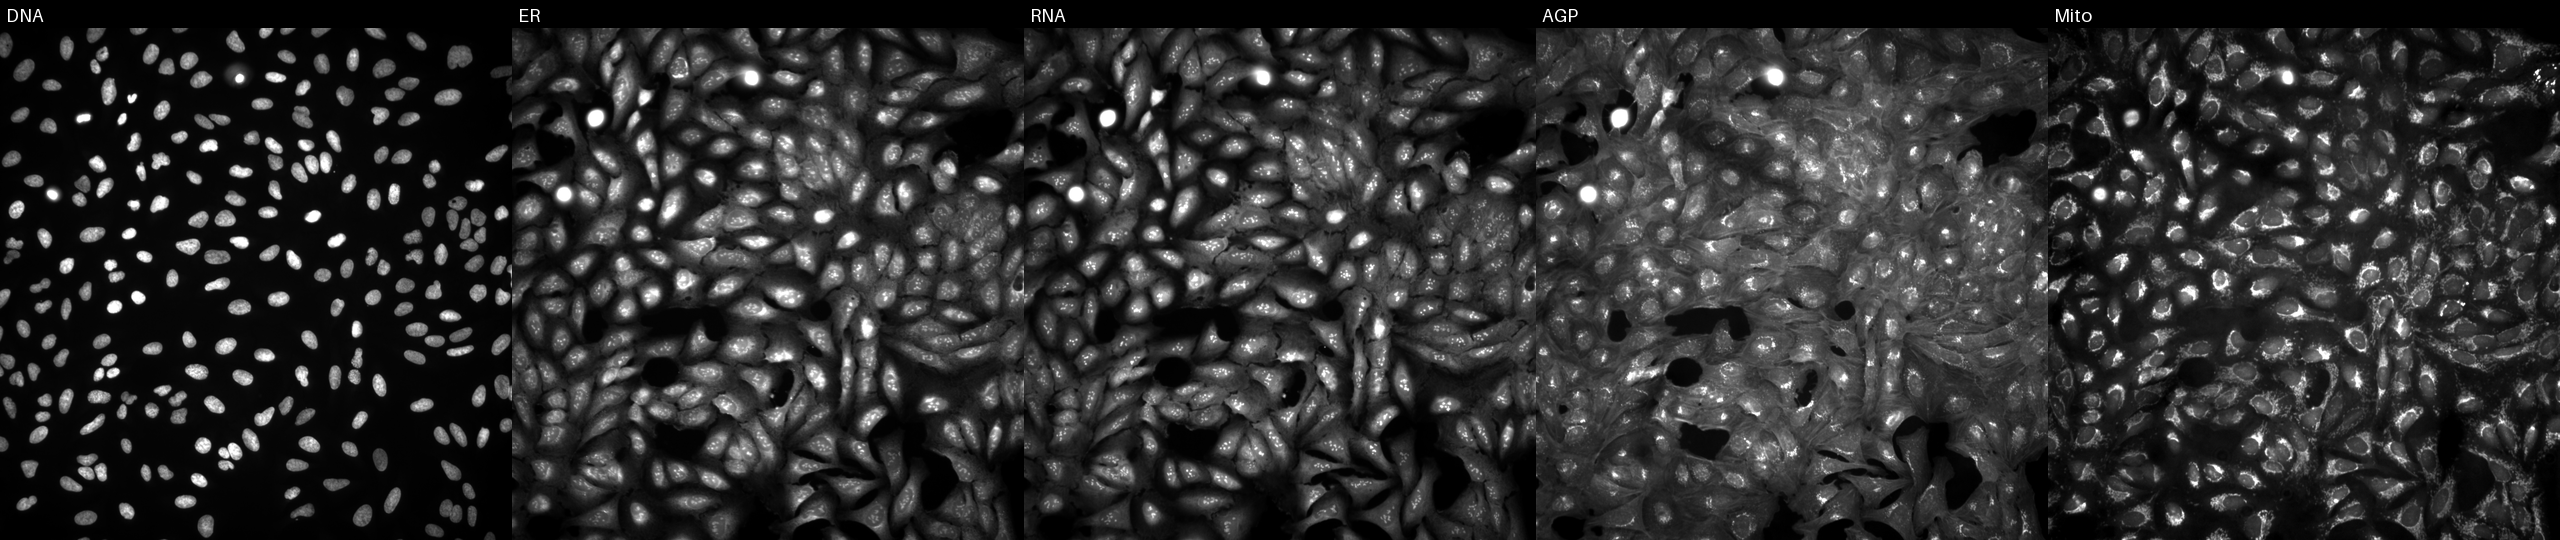
From left to right: DNA (nuclei); ER (endoplasmic reticulum); RNA (nucleoli and cytoplasmic RNA); AGP (actin cytoskeleton, Golgi, and plasma membrane); Mito (mitochondria). U2OS osteosarcoma cells in an empty control well (no perturbation). Cell Painting assay, JUMP-CP dataset.